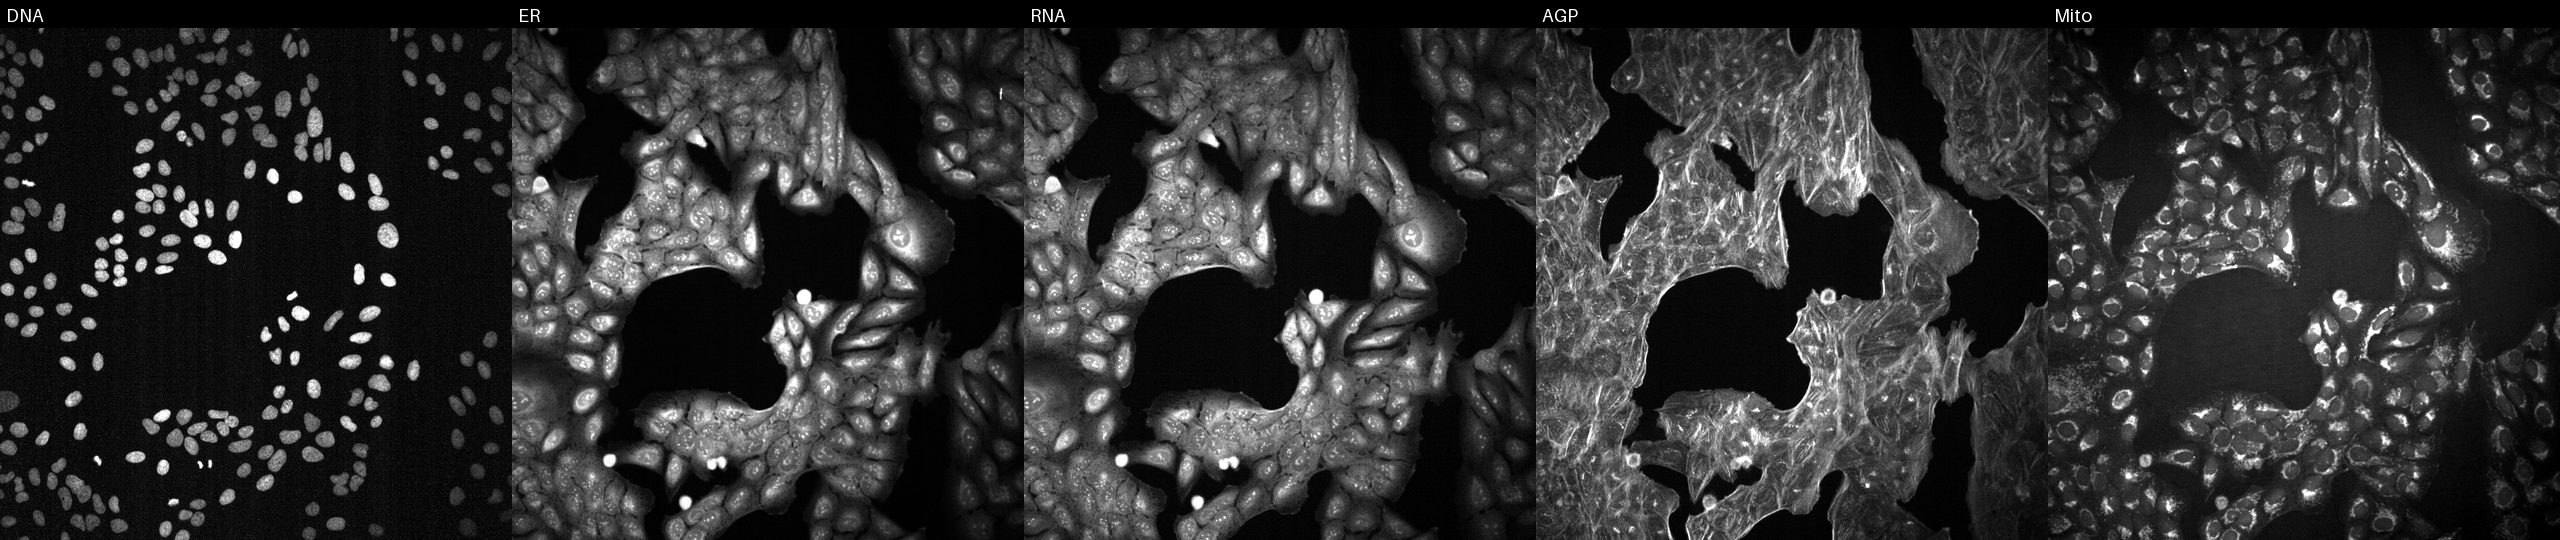
JUMP Cell Painting — TARGET2 plate. U2OS cells perturbed with a small-molecule compound (InChIKey ZJVFLBOZORBYFE-UHFFFAOYSA-N) (JUMP id JCP2022_113779). From left to right: Hoechst 33342, concanavalin A, SYTO 14, phalloidin and WGA, MitoTracker.